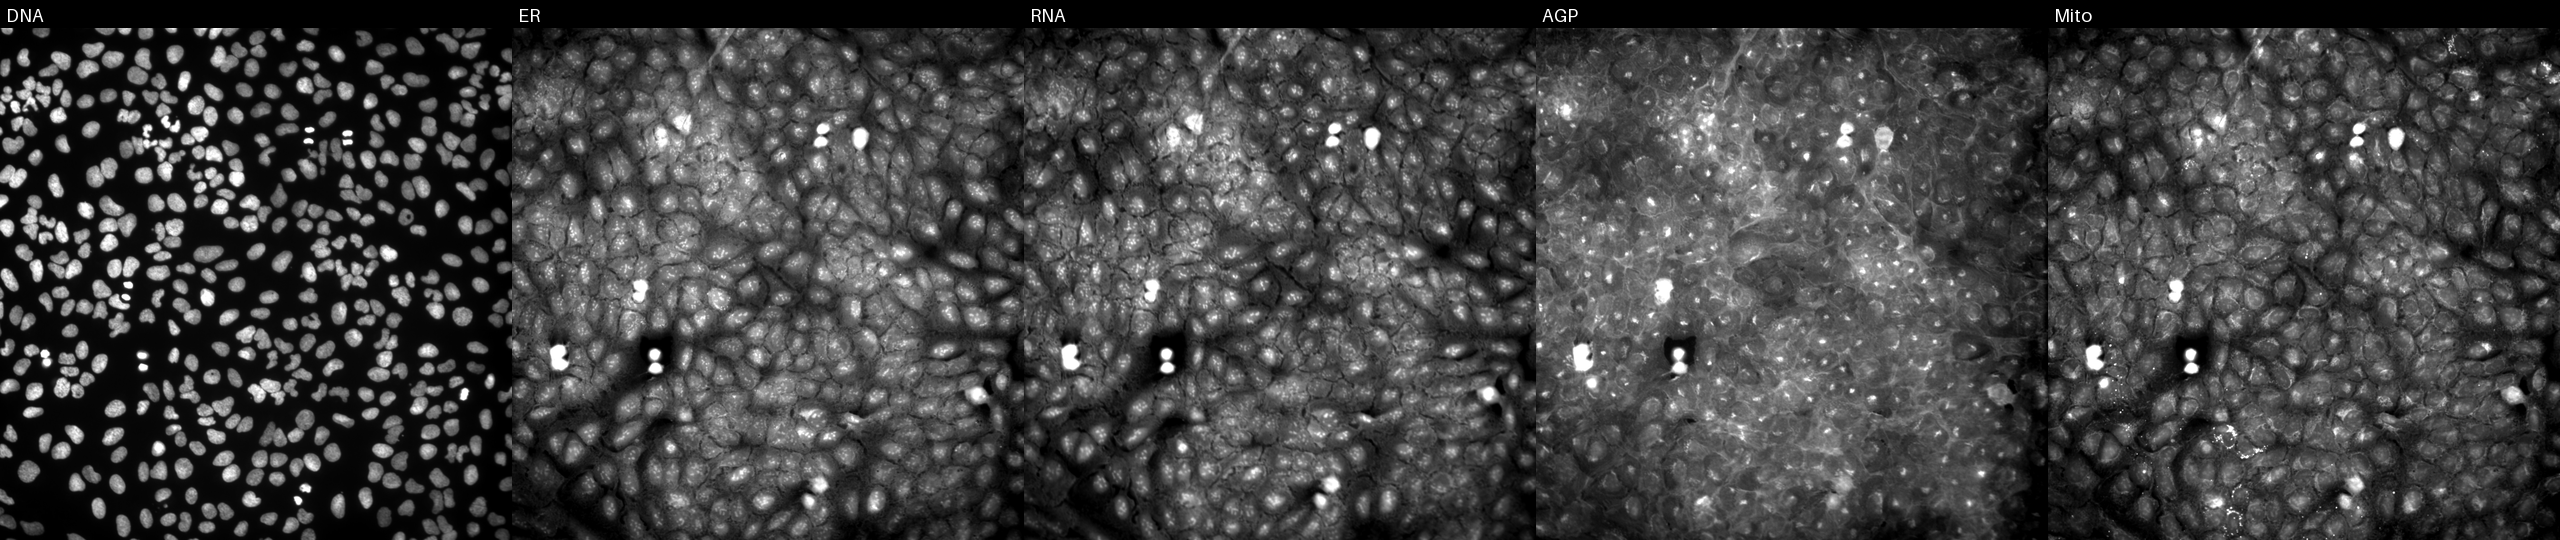
This image strip shows the five Cell Painting channels for a single field of U2OS cells perturbed with a small-molecule compound (JUMP id JCP2022_091485). Panels show, left to right, DNA (nuclei); ER (endoplasmic reticulum); RNA (nucleoli and cytoplasmic RNA); AGP (actin cytoskeleton, Golgi, and plasma membrane); Mito (mitochondria). Source 9, plate GR00003381, well U28.